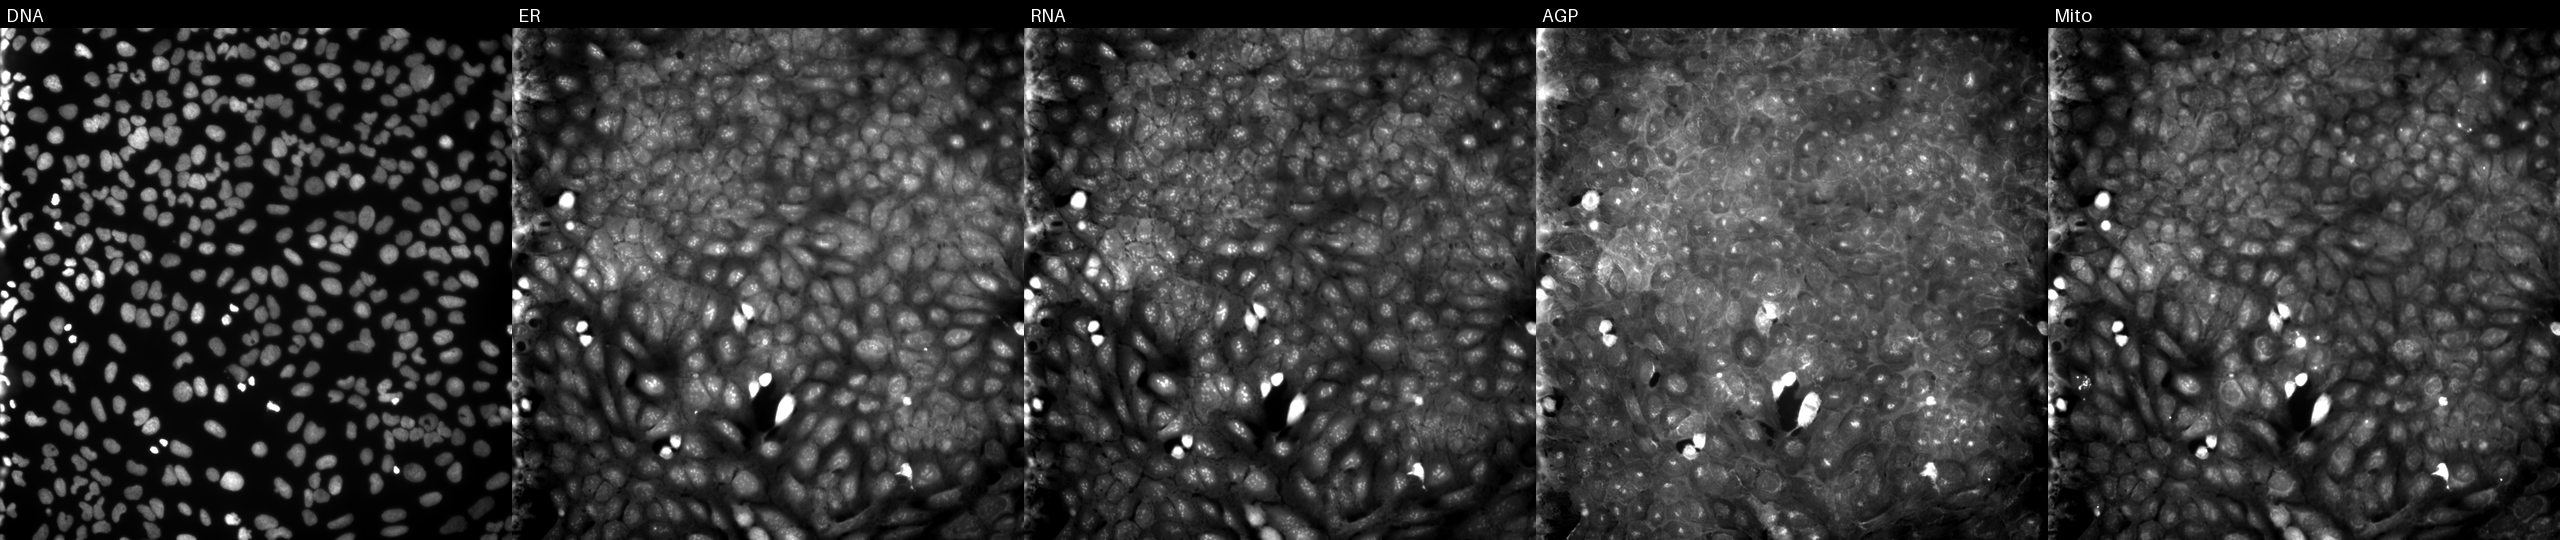
Five-channel Cell Painting image of U2OS cells treated with a small-molecule compound (InChIKey JTGAQOPTLOQKIV-UHFFFAOYSA-N). Panels show, left to right, Hoechst 33342, concanavalin A, SYTO 14, phalloidin and WGA, MitoTracker.